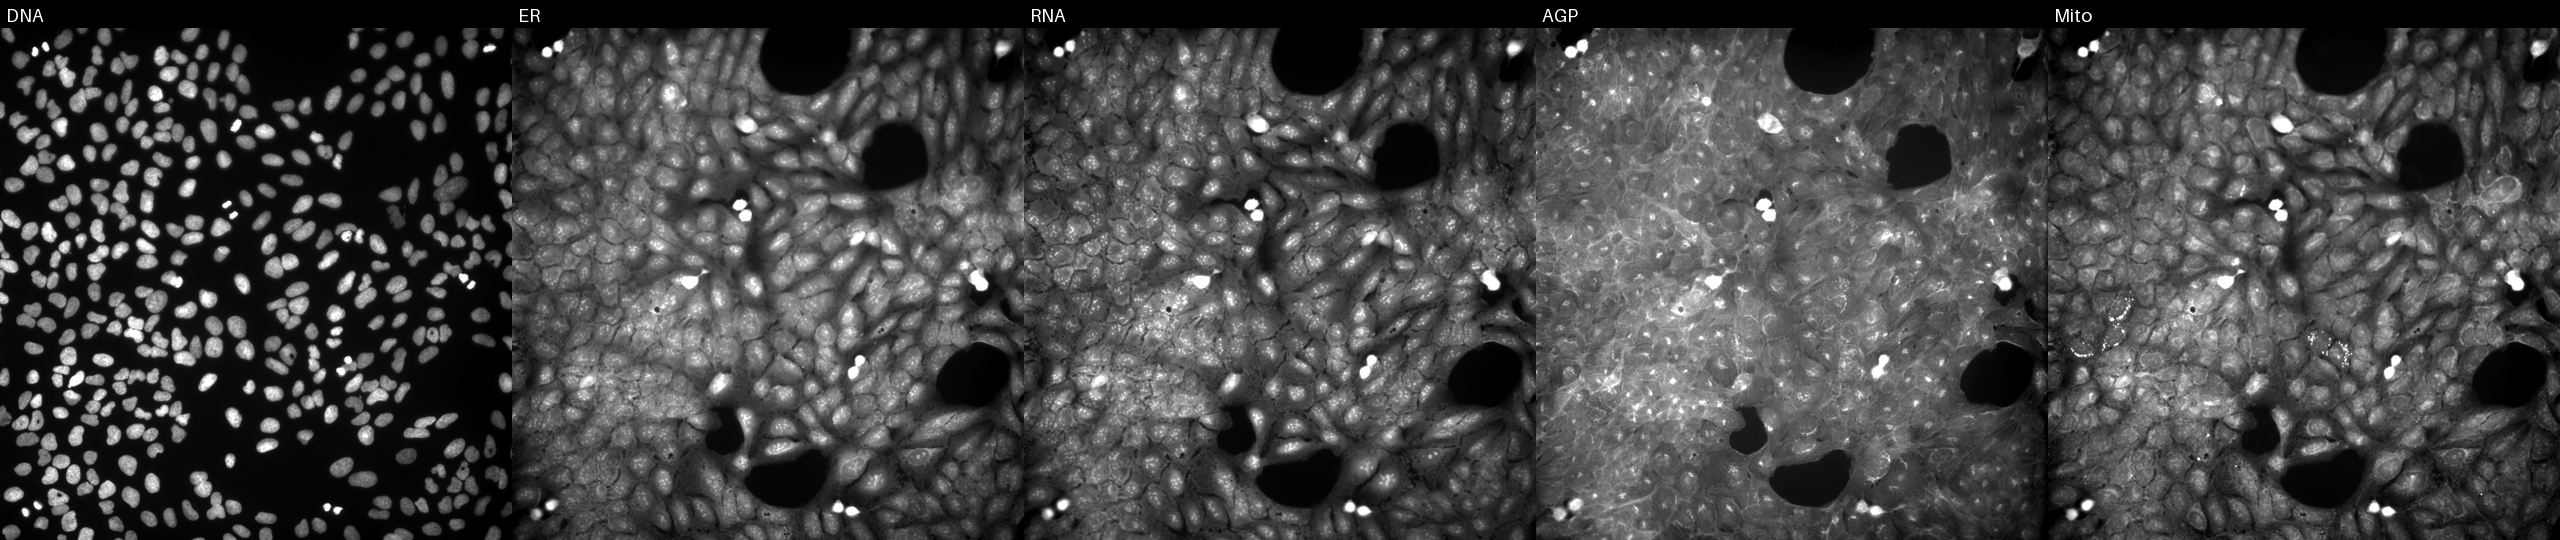
JUMP Cell Painting — COMPOUND plate. U2OS cells treated with dexamethasone (positive-control compound) (JUMP id JCP2022_025848). Channels (left→right): DNA, ER, RNA, AGP, and Mito.